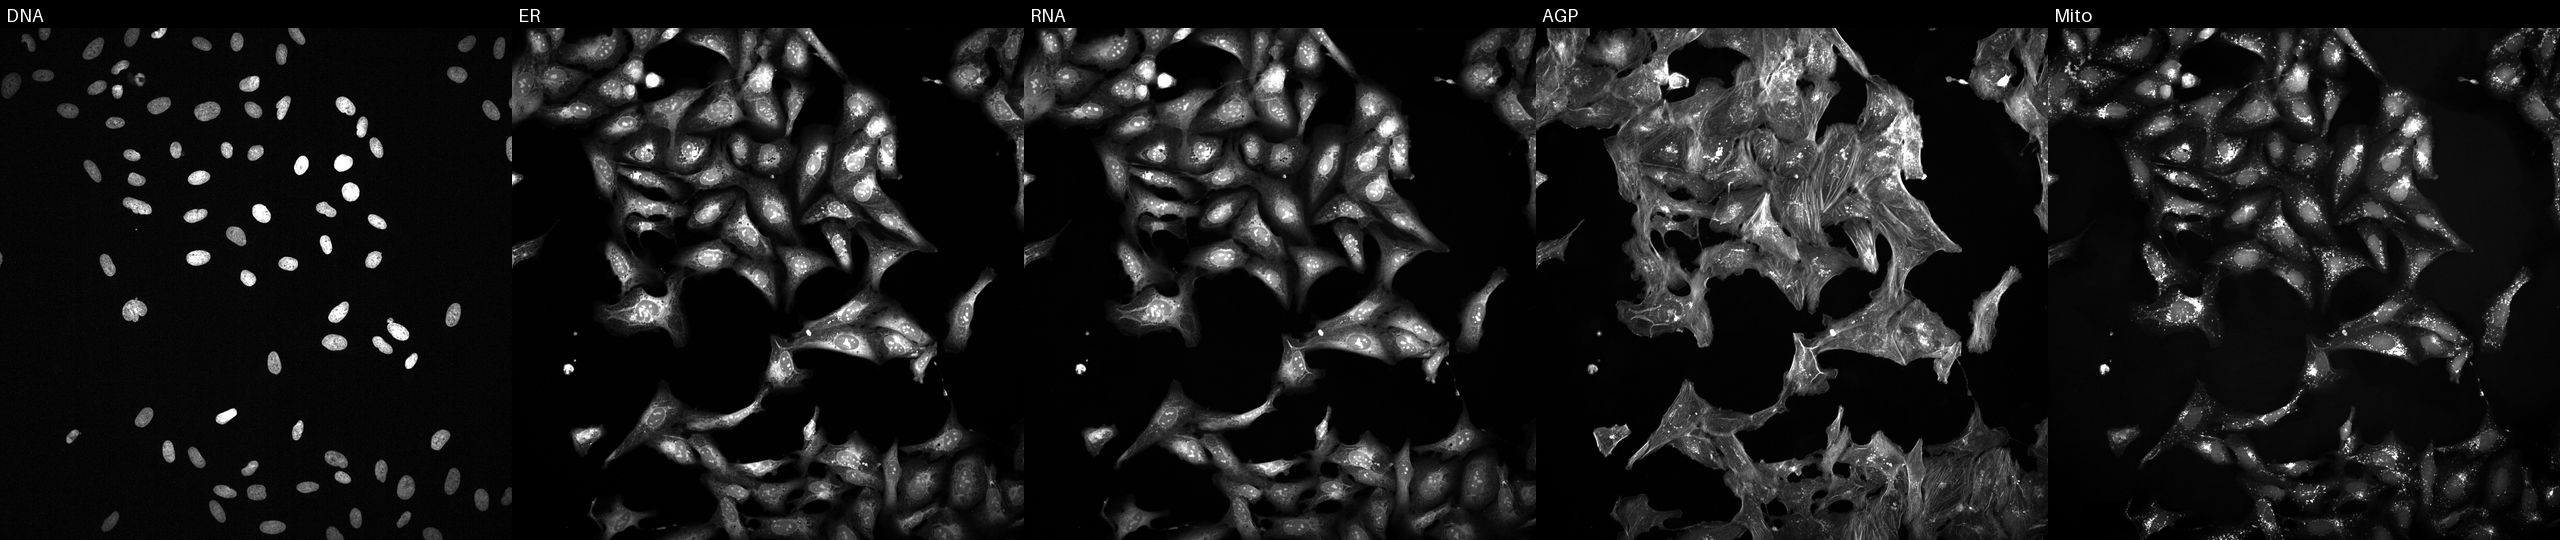
JUMP Cell Painting — TARGET2 plate. U2OS cells exposed to a small-molecule compound (InChIKey QNRODODTMXCRKU-UHFFFAOYSA-N). From left to right: DNA (nuclei); ER (endoplasmic reticulum); RNA (nucleoli and cytoplasmic RNA); AGP (actin cytoskeleton, Golgi, and plasma membrane); Mito (mitochondria). Source 2, plate 1053597936, well O13.